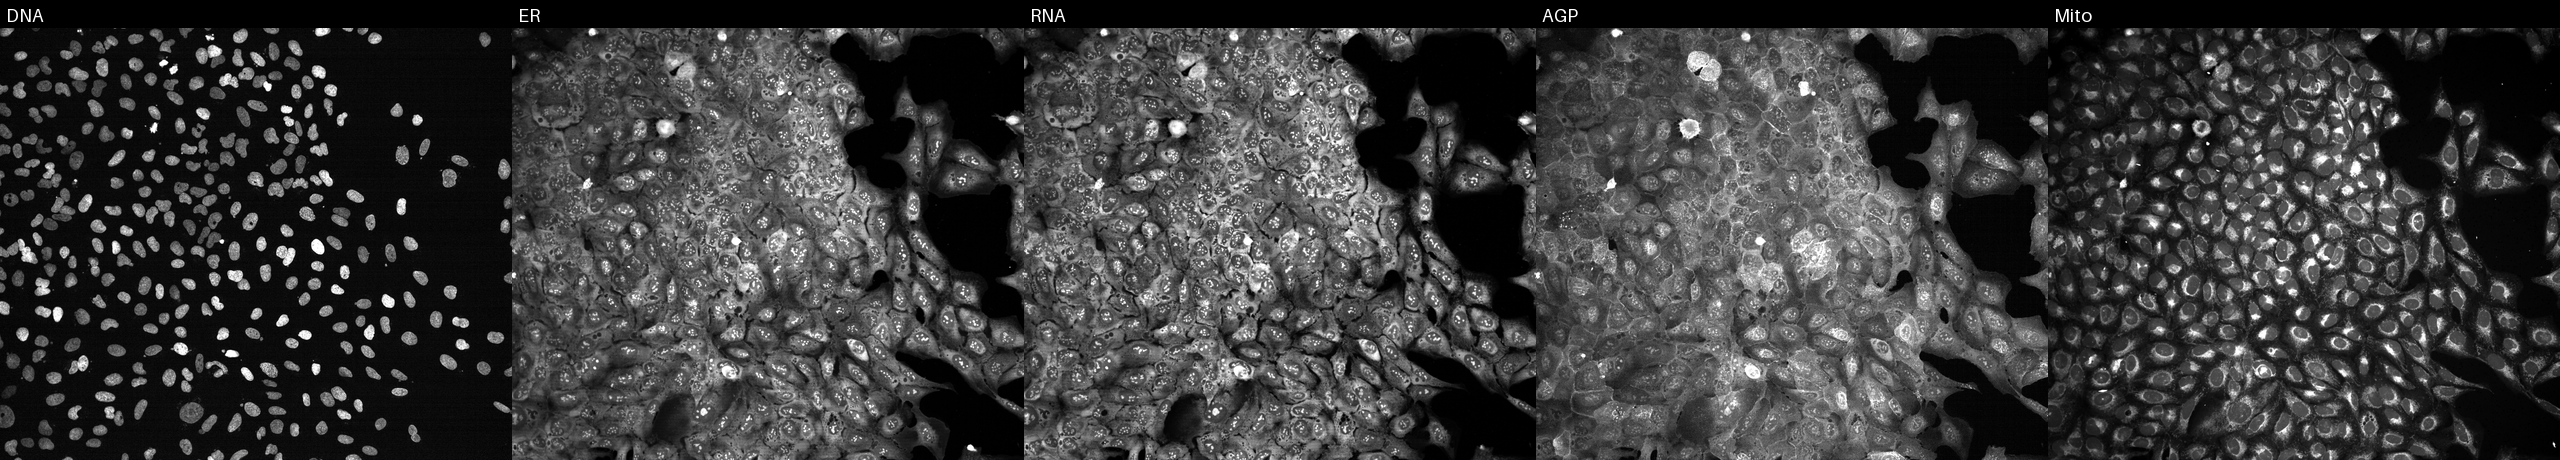
Five-channel Cell Painting image of U2OS cells CRISPR-edited to disrupt NDUFA4 (JUMP id JCP2022_804476). Panels show, left to right, DNA, ER, RNA, AGP, and Mito.